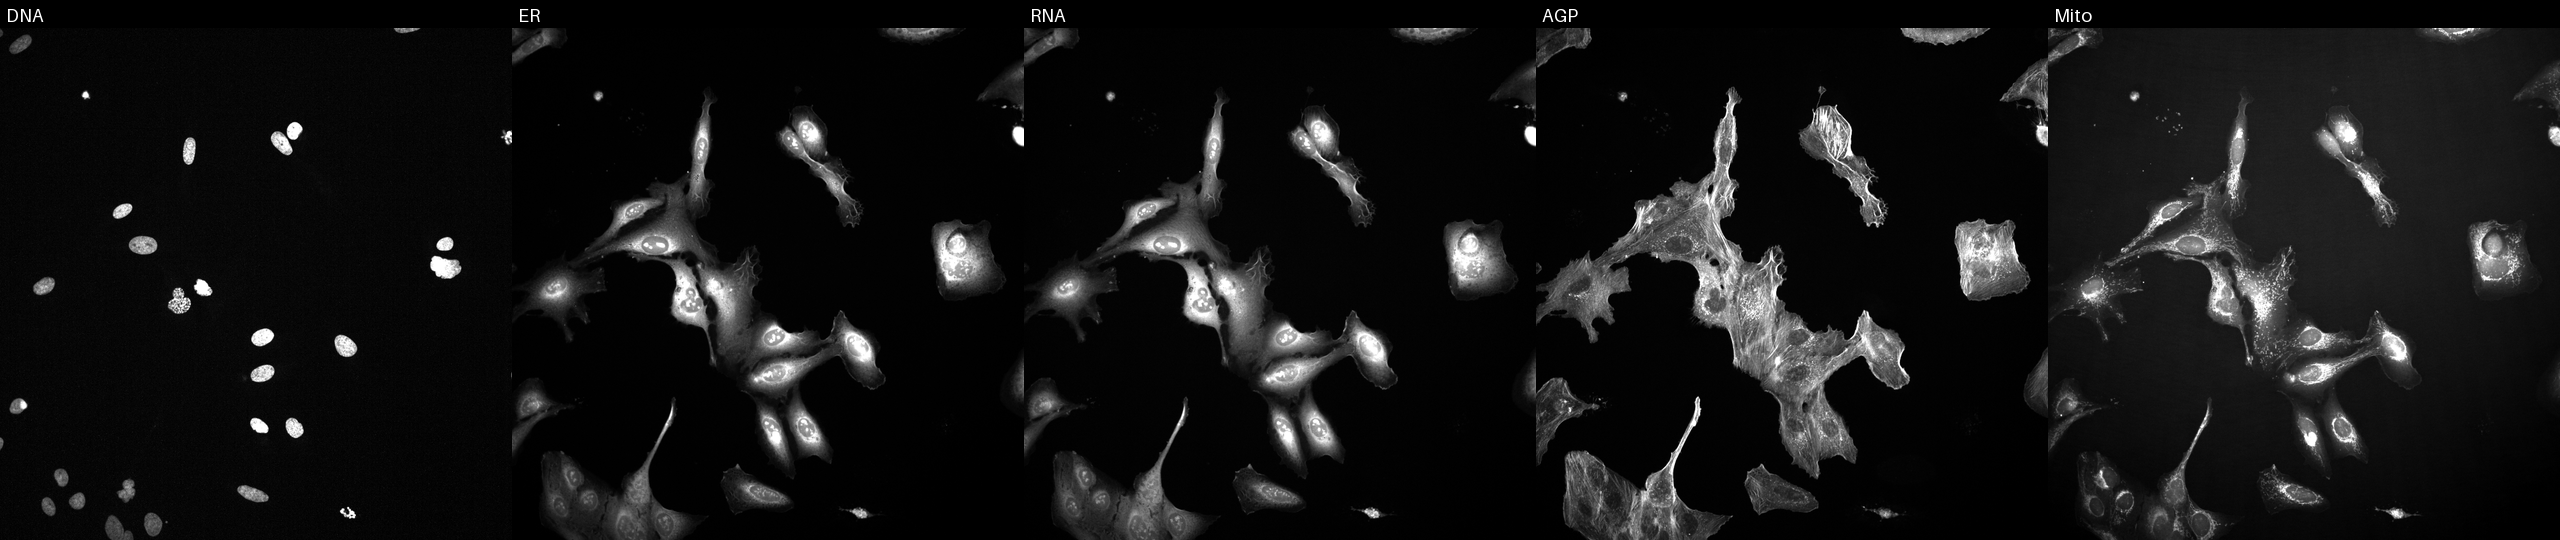
This image strip shows the five Cell Painting channels for a single field of U2OS cells exposed to a small-molecule compound (InChIKey GQXSULRYFDAMOO-UHFFFAOYSA-N) (JUMP id JCP2022_027206). Panels show, left to right, DNA, ER, RNA, AGP, and Mito.